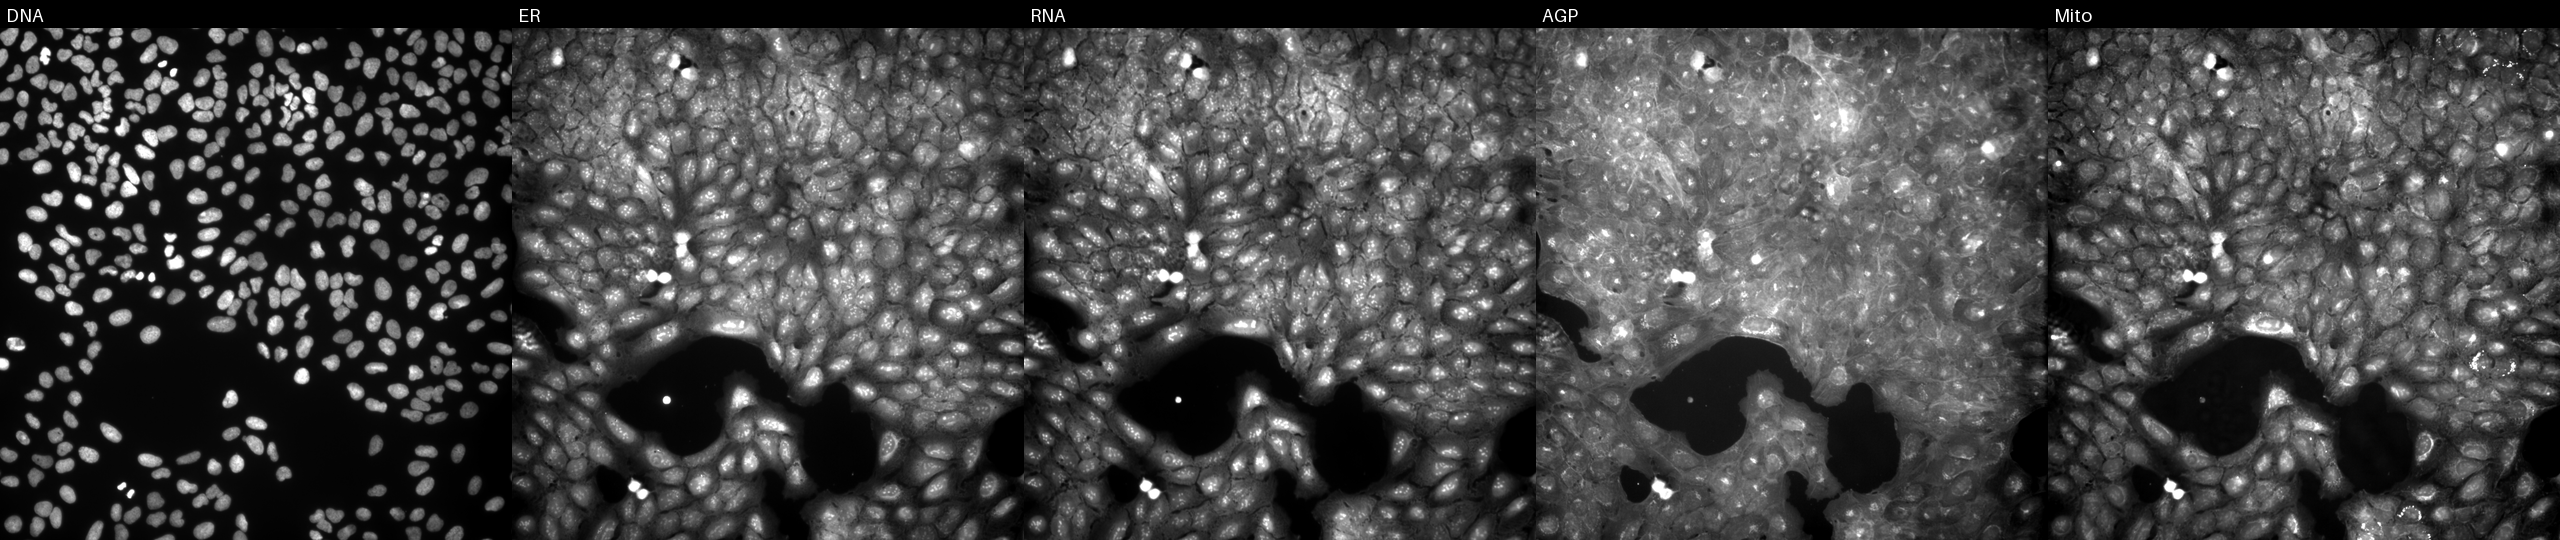
This image strip shows the five Cell Painting channels for a single field of U2OS cells treated with a small-molecule compound (InChIKey SPJOZZSIXXJYBT-UHFFFAOYSA-N). Panels show, left to right, Hoechst 33342, concanavalin A, SYTO 14, phalloidin and WGA, MitoTracker.